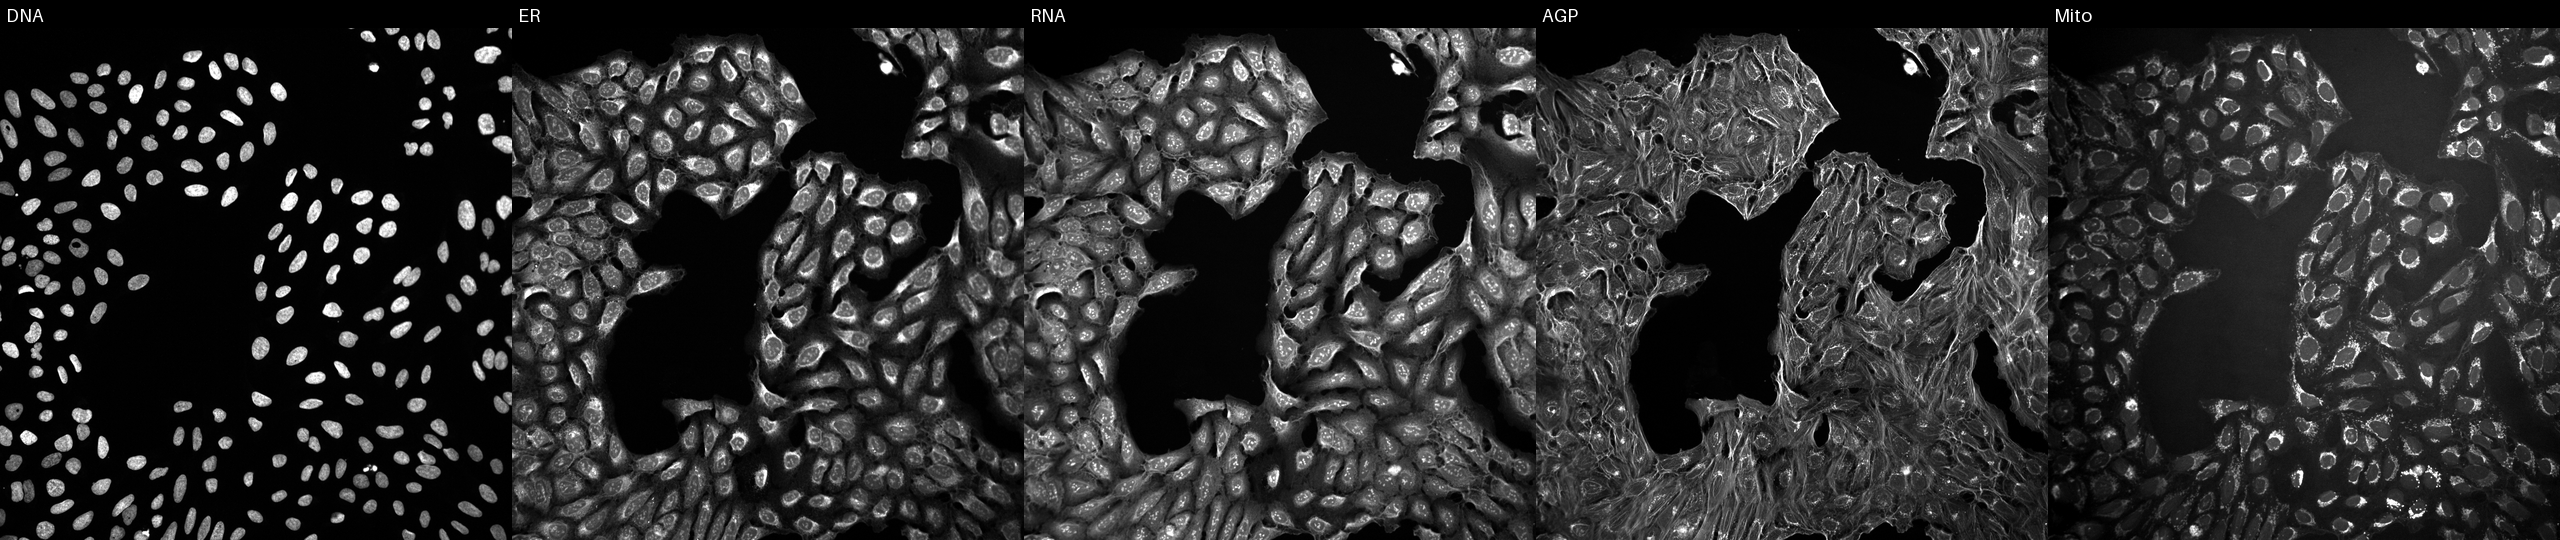
JUMP Cell Painting — COMPOUND plate. U2OS cells exposed to a small-molecule compound. From left to right: DNA, ER, RNA, AGP, and Mito.